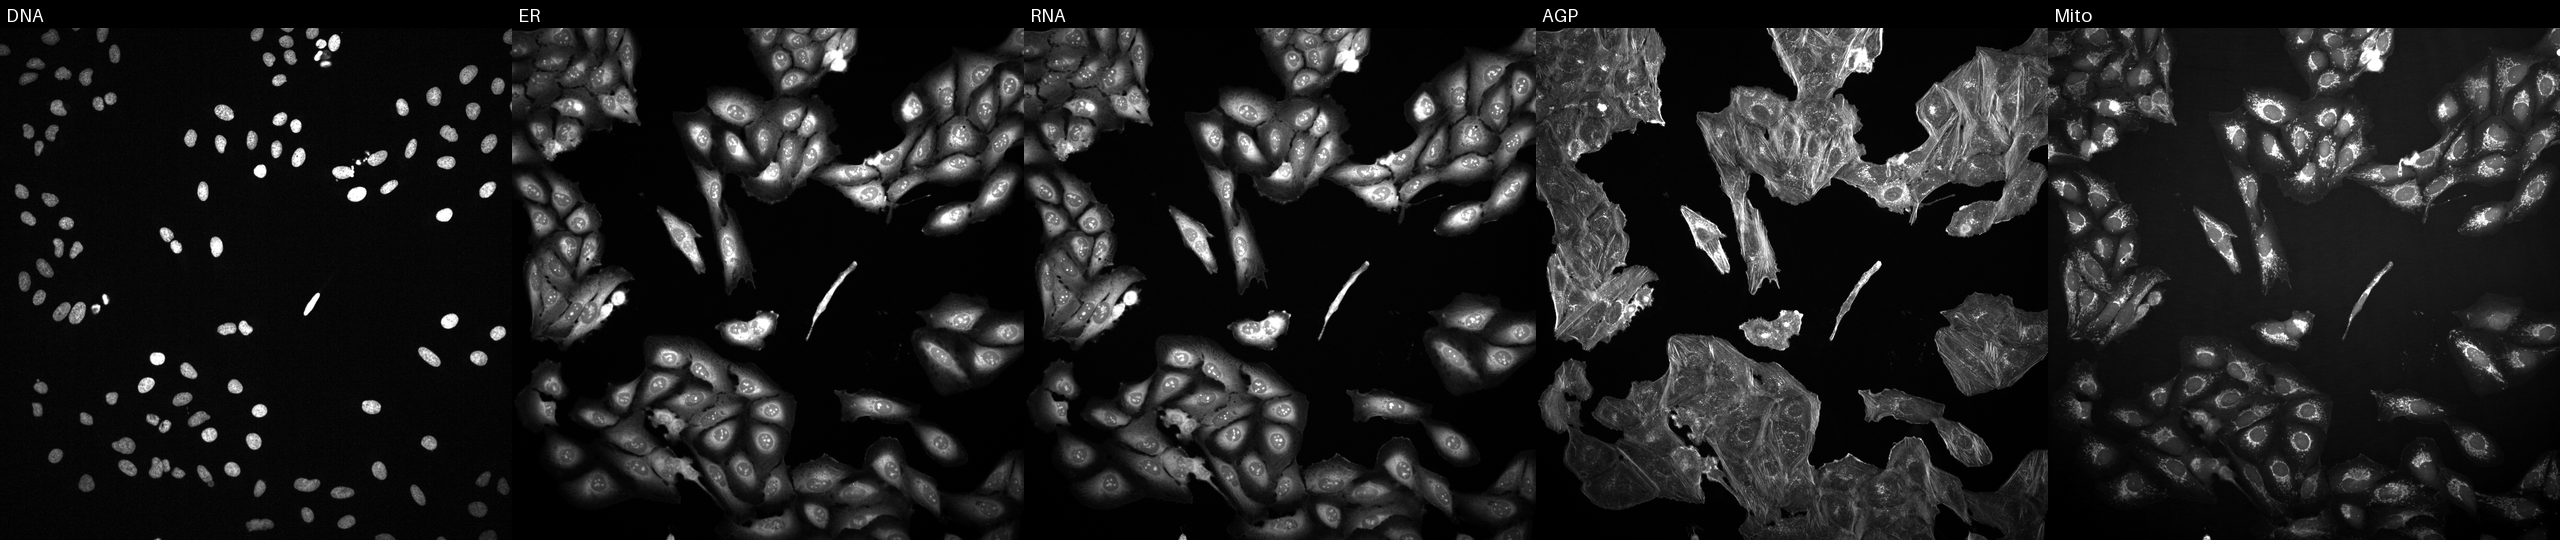
This image strip shows the five Cell Painting channels for a single field of U2OS cells exposed to a small-molecule compound (InChIKey OQQVFCKUDYMWGV-UHFFFAOYSA-N). The five panels, left to right, show DNA (nuclei); ER (endoplasmic reticulum); RNA (nucleoli and cytoplasmic RNA); AGP (actin cytoskeleton, Golgi, and plasma membrane); Mito (mitochondria).